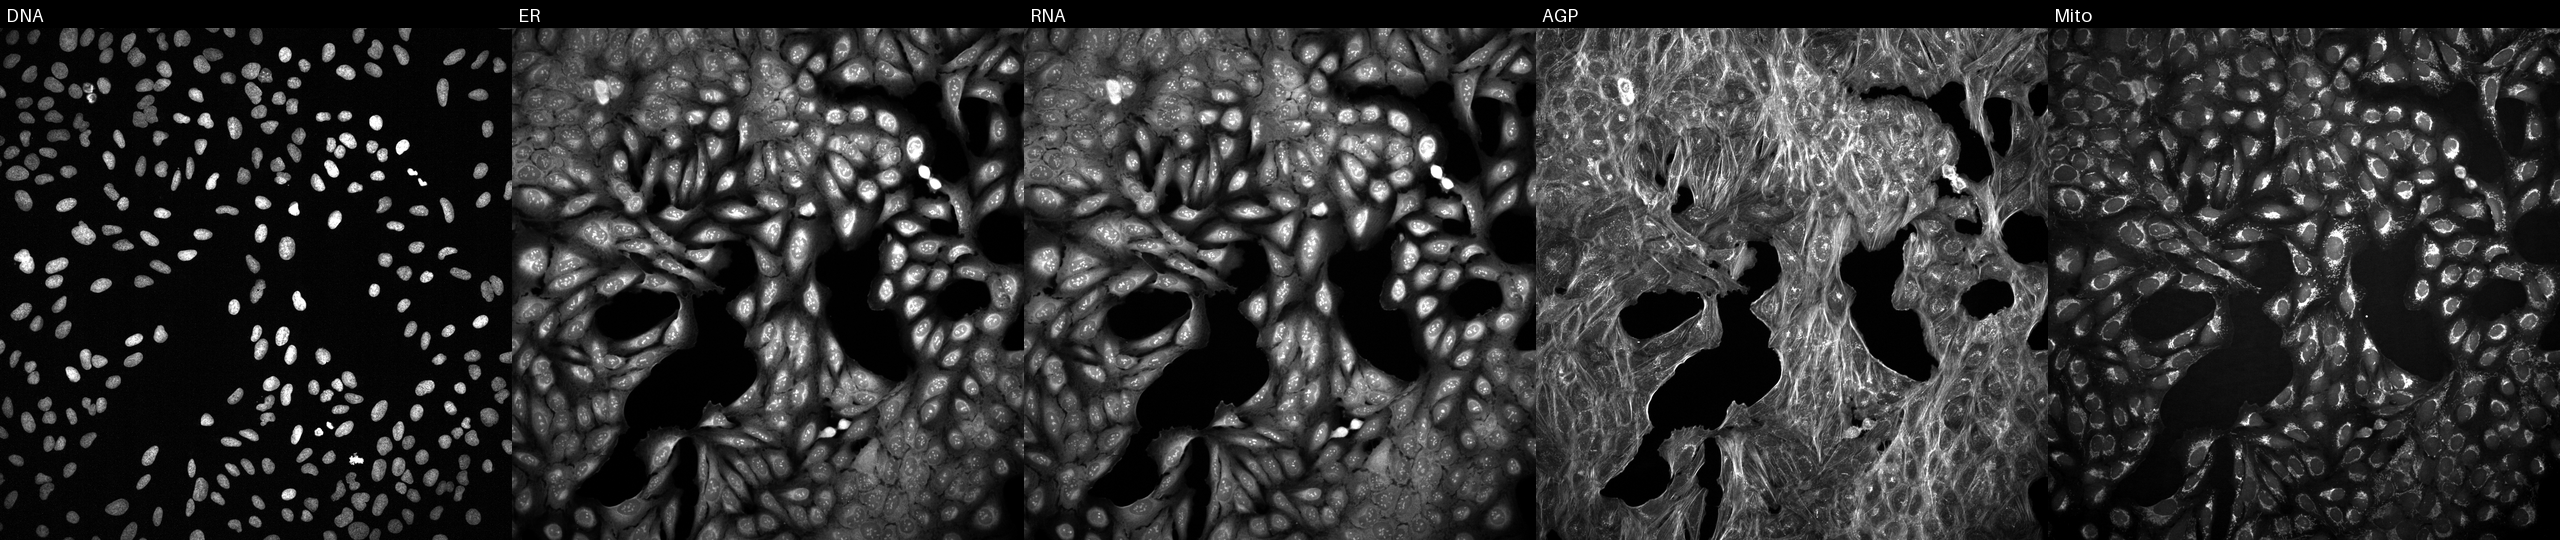
The five panels, left to right, show DNA, ER, RNA, AGP, and Mito. U2OS osteosarcoma cells with an unidentified perturbation (not annotated in JUMP metadata). Cell Painting assay, JUMP-CP dataset.